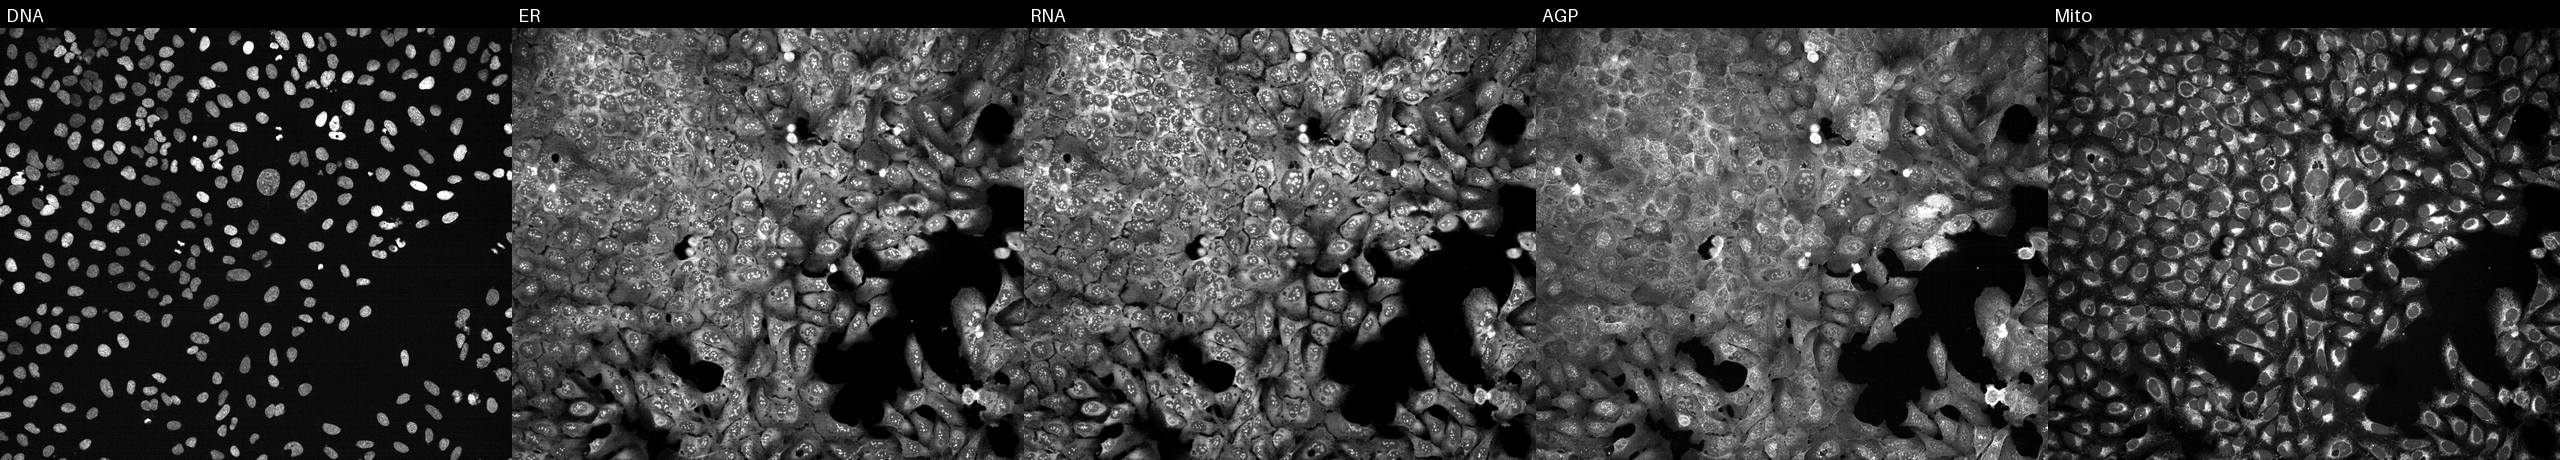
High-content fluorescence microscopy (Cell Painting). Cell line: U2OS. Perturbation: following CRISPR knockout of LEFTY2 (JUMP id JCP2022_803806). Channels (left→right): Hoechst 33342, concanavalin A, SYTO 14, phalloidin and WGA, MitoTracker.